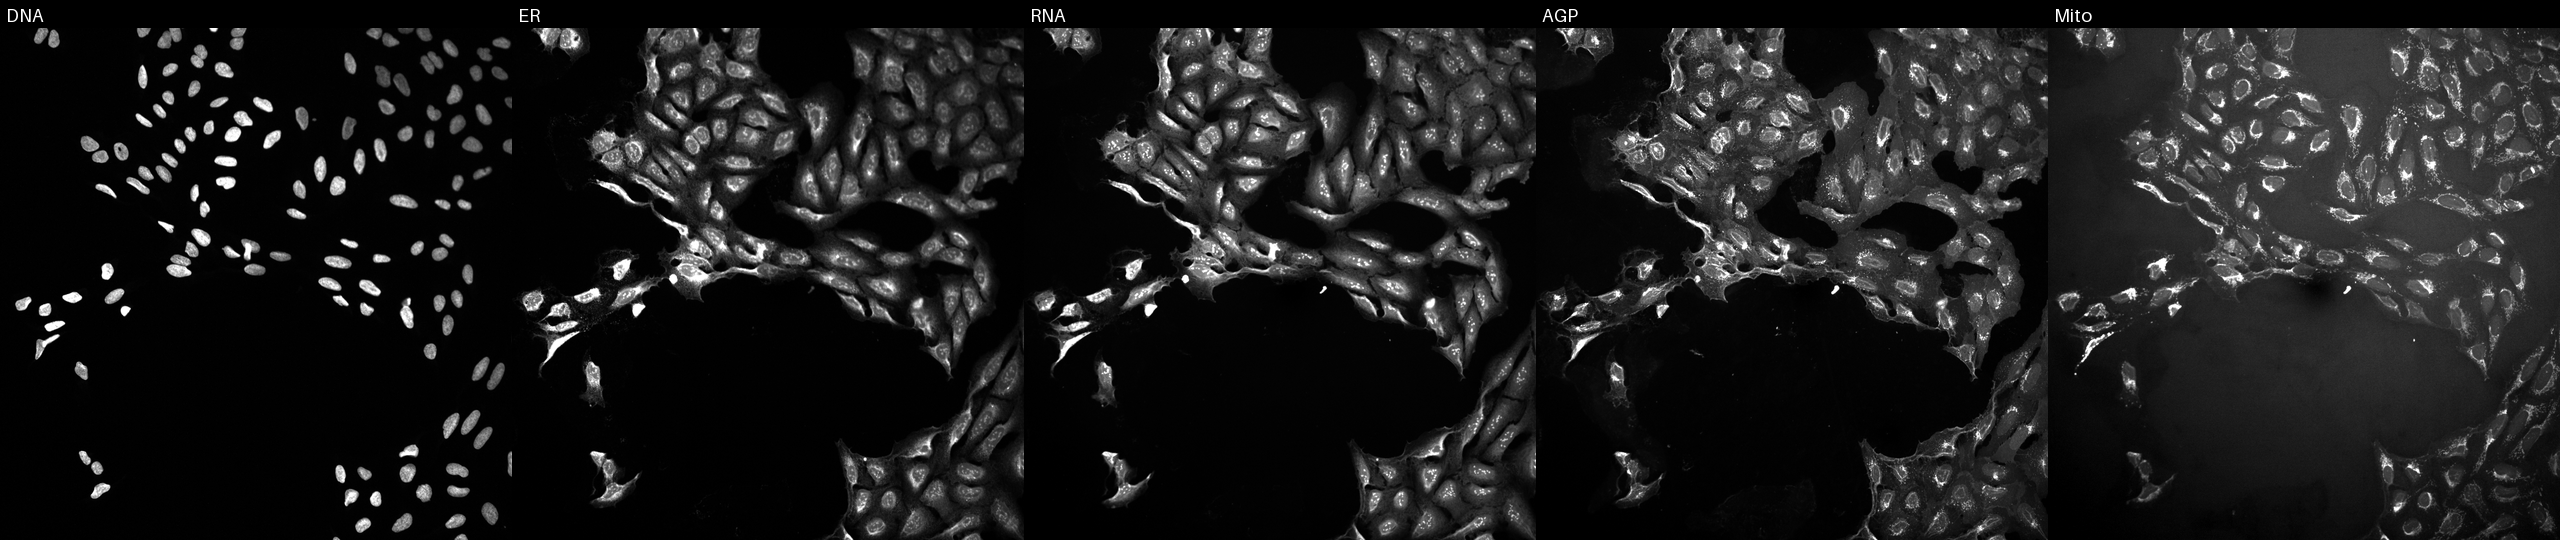
Five-channel Cell Painting image of U2OS cells exposed to DMSO alone as a negative control. Panels show, left to right, DNA, ER, RNA, AGP, and Mito.